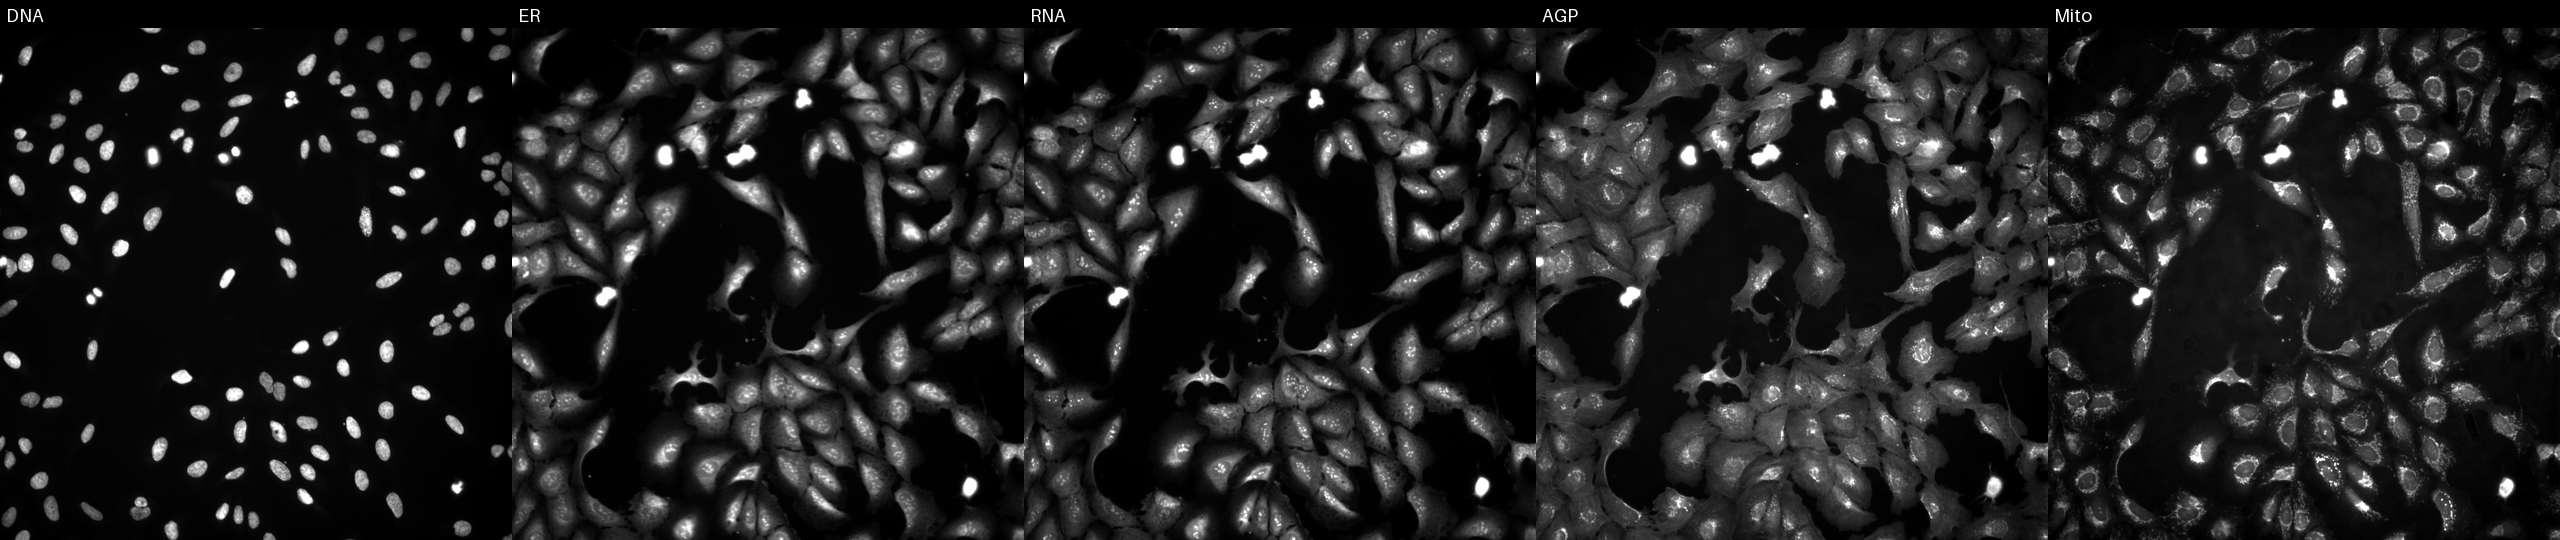
Five-channel Cell Painting image of U2OS cells with SPRTN overexpressed (ORF) (JUMP id JCP2022_908531). The five panels, left to right, show DNA, ER, RNA, AGP, and Mito.